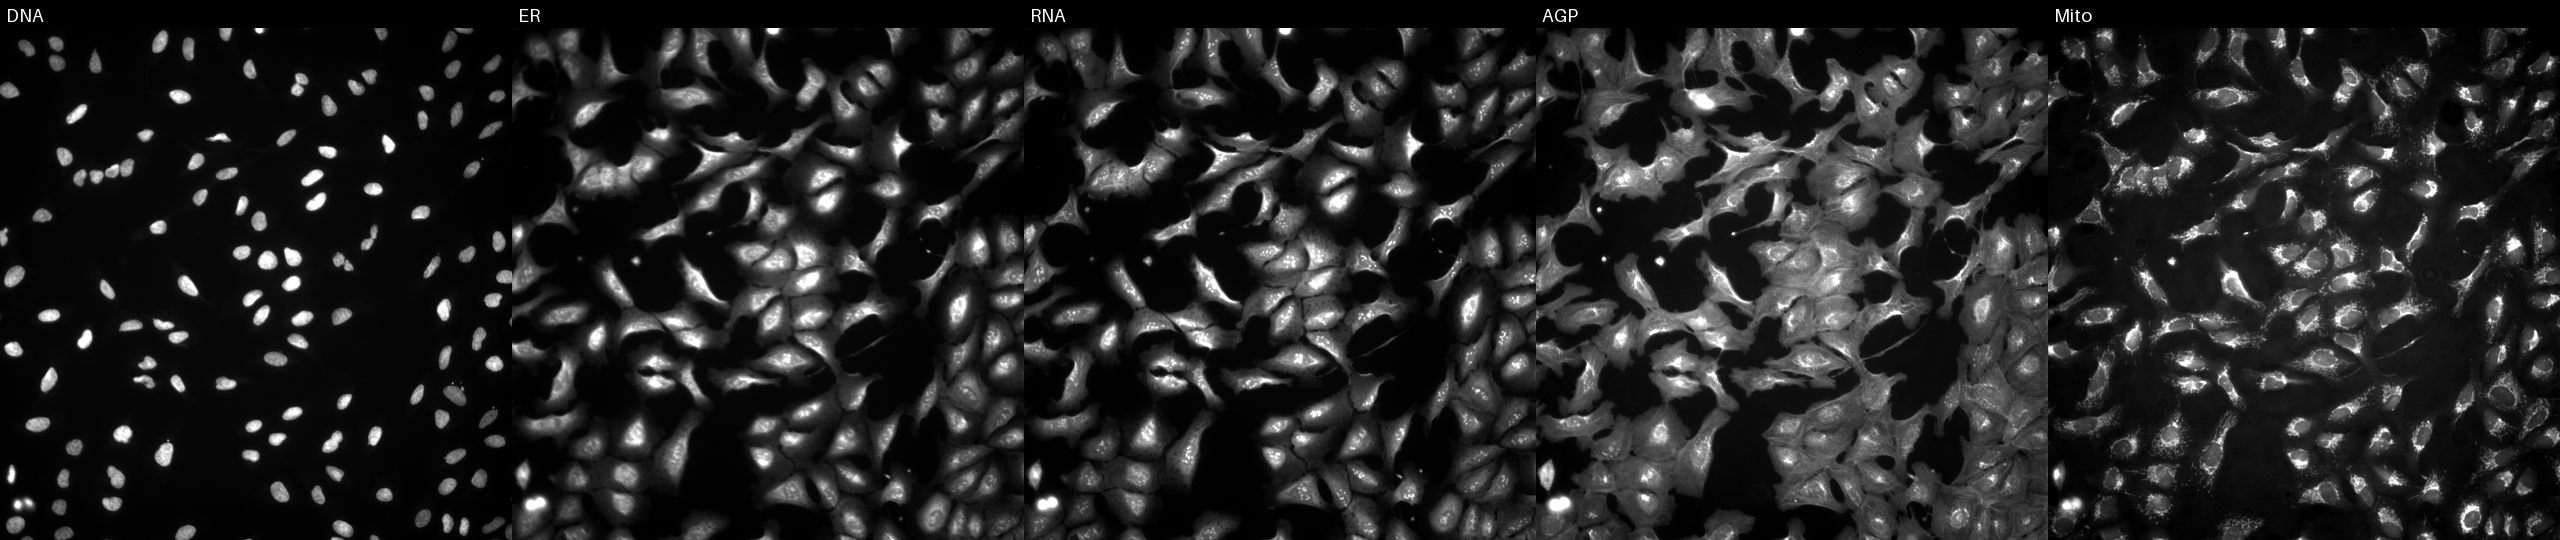
High-content fluorescence microscopy (Cell Painting). Cell line: U2OS. Perturbation: with LHFPL4 overexpressed (ORF) (JUMP id JCP2022_912711). Channels (left→right): DNA, ER, RNA, AGP, and Mito.